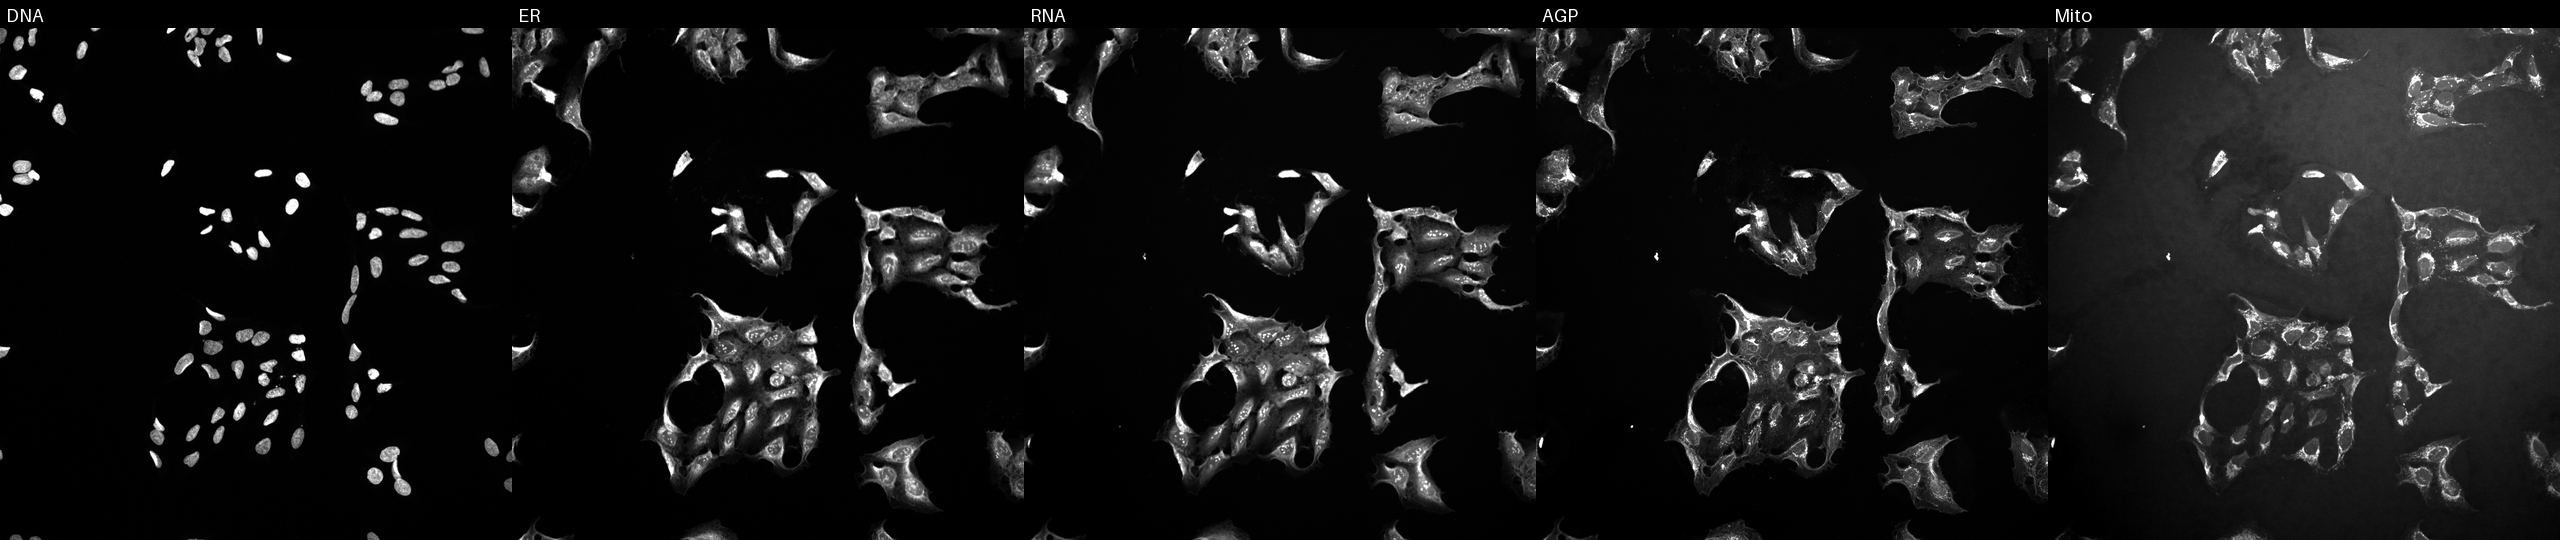
Panels show, left to right, Hoechst 33342, concanavalin A, SYTO 14, phalloidin and WGA, MitoTracker. U2OS osteosarcoma cells exposed to DMSO alone as a negative control (JUMP id JCP2022_033924). Cell Painting assay, JUMP-CP dataset. Source 10, plate Dest210803-153958, well B12.